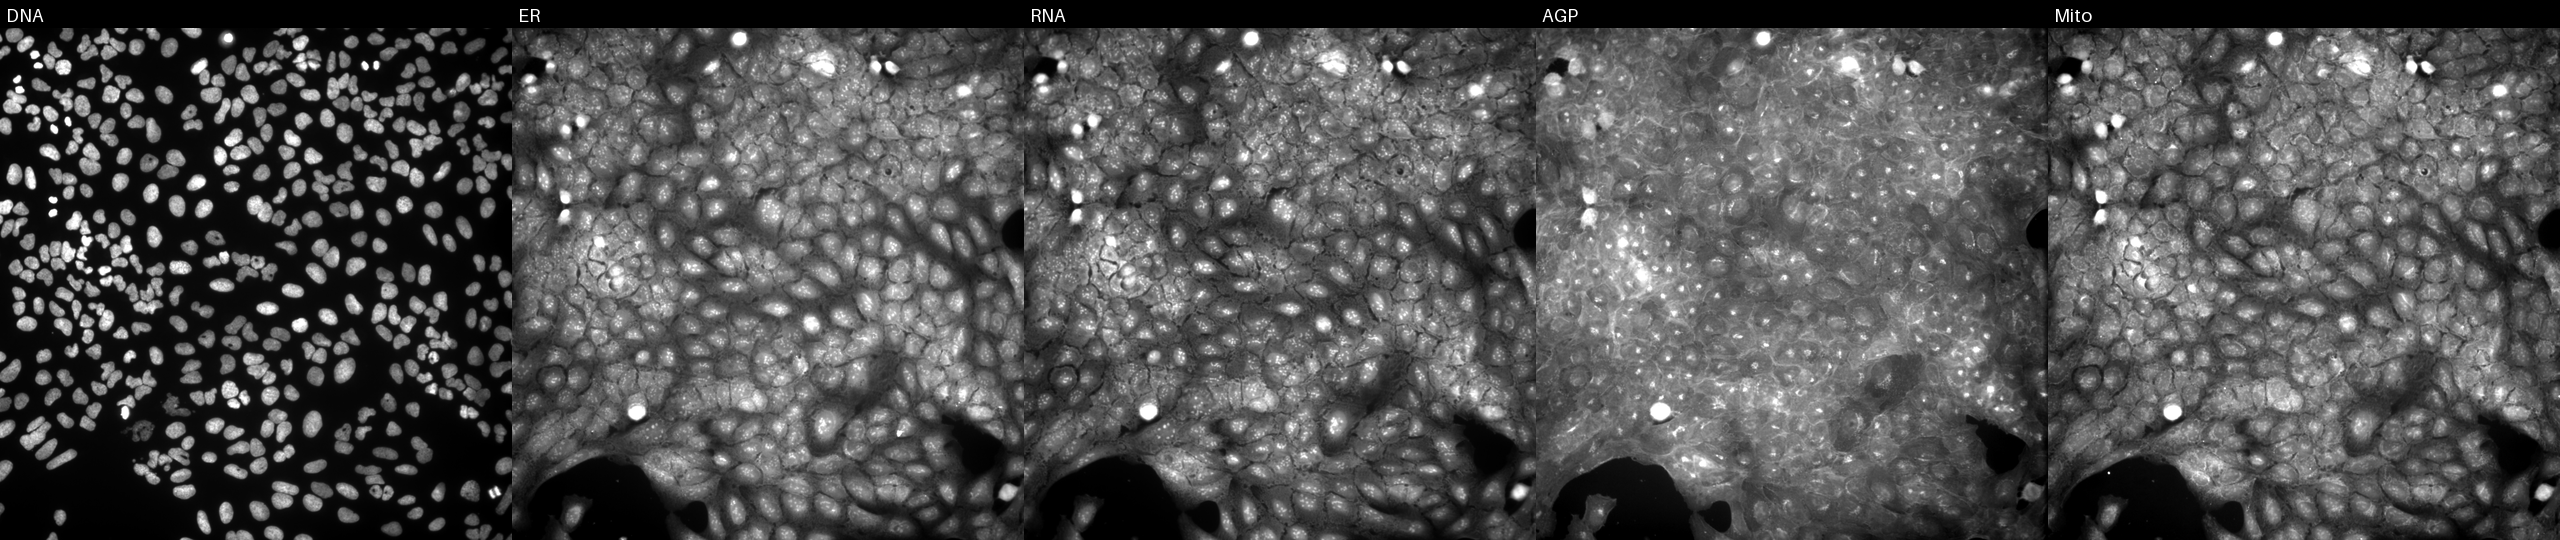
JUMP Cell Painting — COMPOUND plate. U2OS cells treated with a small-molecule compound (JUMP id JCP2022_059763). Channels (left→right): Hoechst 33342, concanavalin A, SYTO 14, phalloidin and WGA, MitoTracker. Source 9, plate GR00003382, well J29.